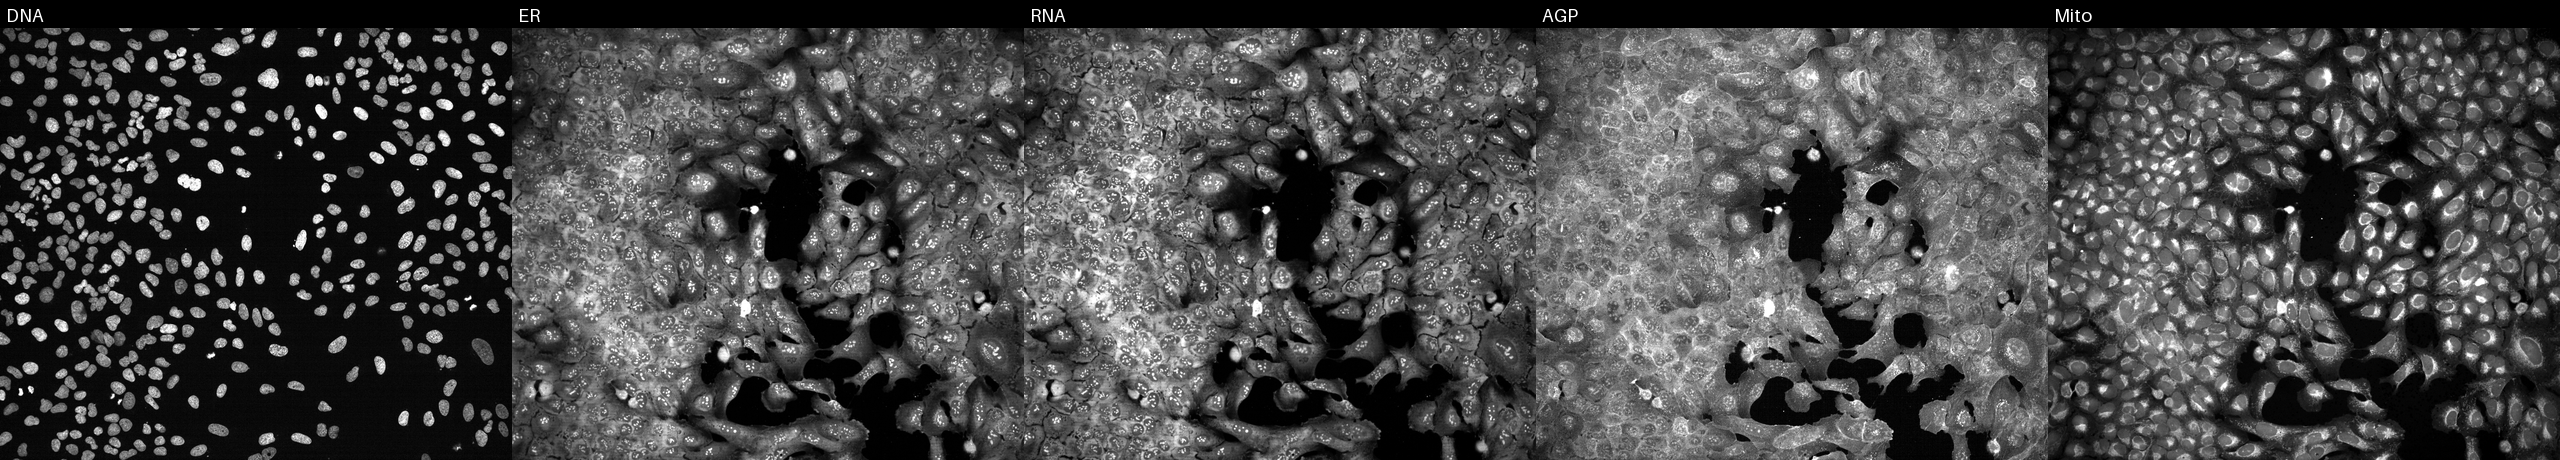
High-content fluorescence microscopy (Cell Painting). Cell line: U2OS. Perturbation: CRISPR-edited to disrupt MRE11A (JUMP id JCP2022_804265). From left to right: DNA, ER, RNA, AGP, and Mito.